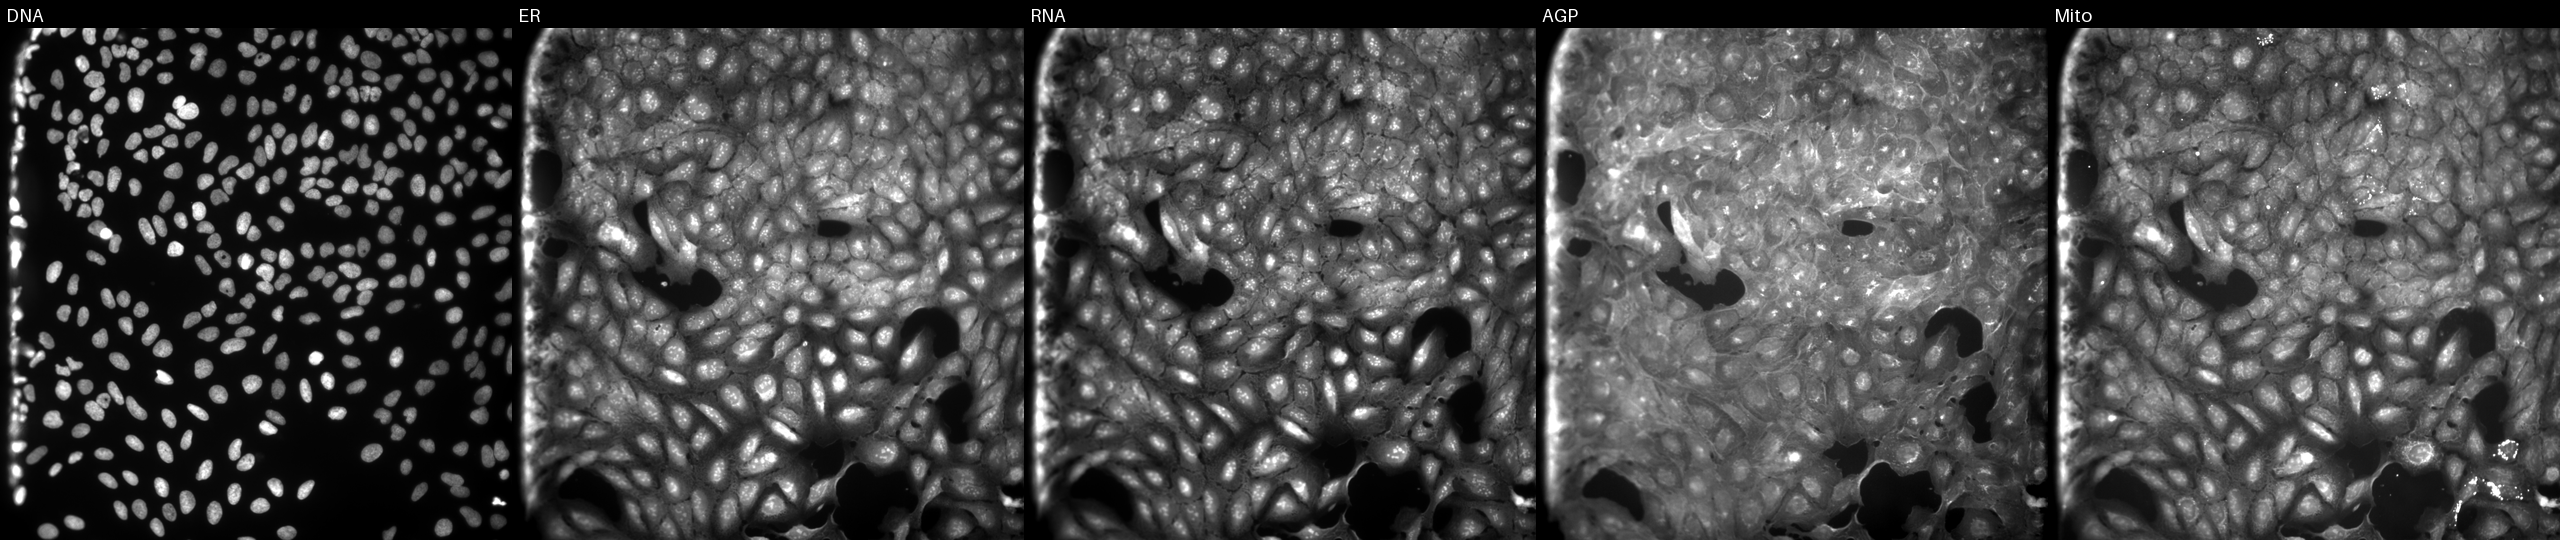
High-content fluorescence microscopy (Cell Painting). Cell line: U2OS. Perturbation: exposed to DMSO alone as a negative control (JUMP id JCP2022_033924). From left to right: DNA, ER, RNA, AGP, and Mito.